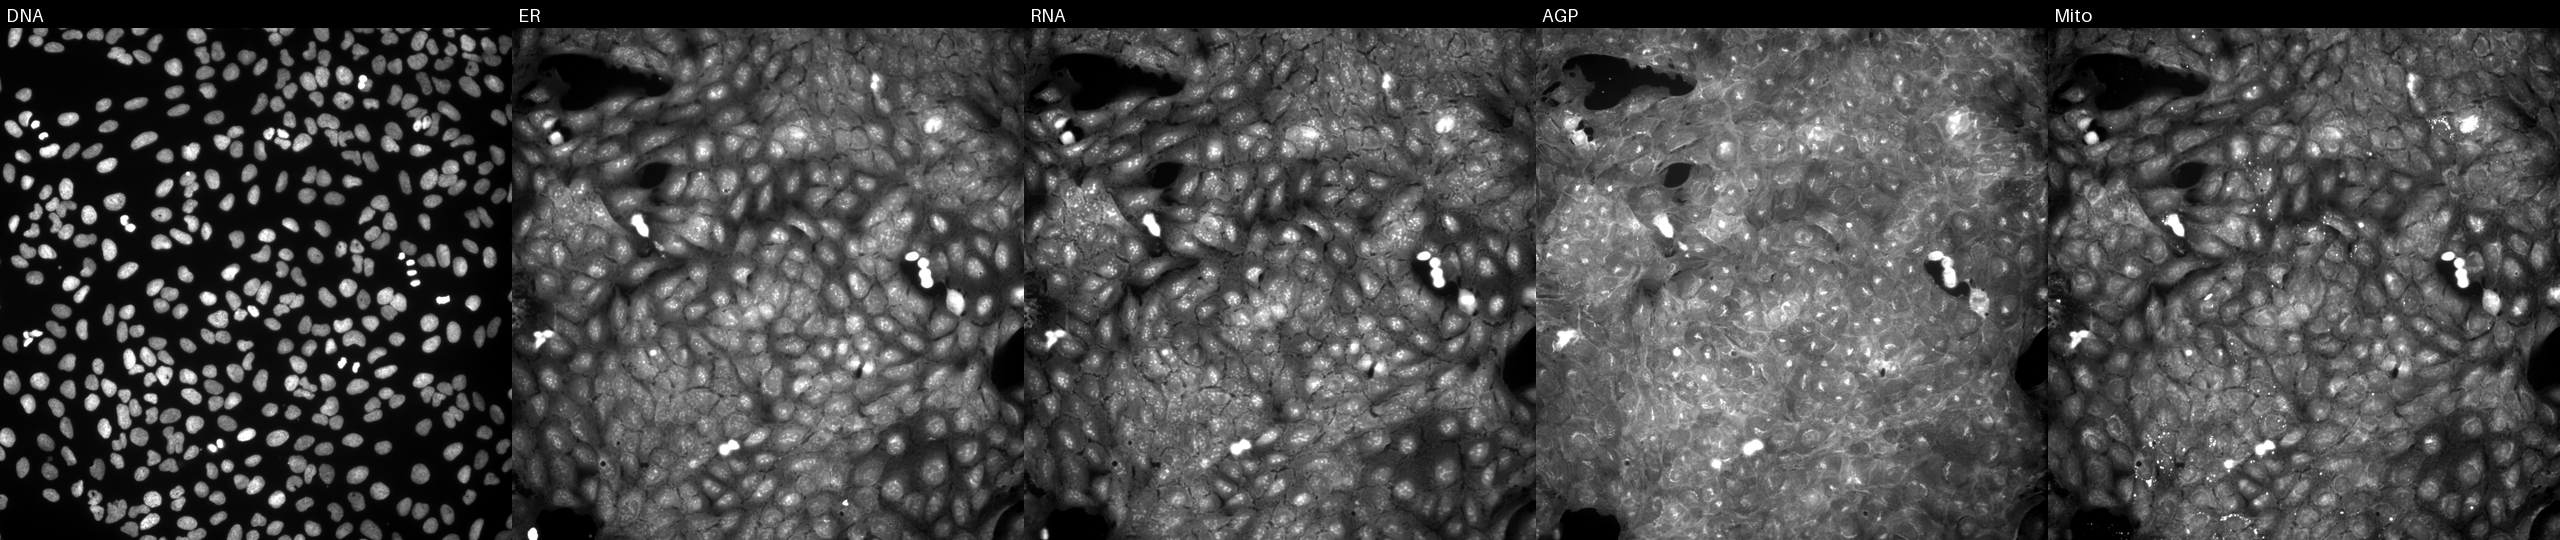
JUMP Cell Painting — COMPOUND plate. U2OS cells perturbed with a small-molecule compound [SMILES: Cc1ccc(C2SCC(=O)N2Cc2ccccc2)cc1]. Channels (left→right): DNA (nuclei); ER (endoplasmic reticulum); RNA (nucleoli and cytoplasmic RNA); AGP (actin cytoskeleton, Golgi, and plasma membrane); Mito (mitochondria). Source 9, plate GR00003381, well M27.